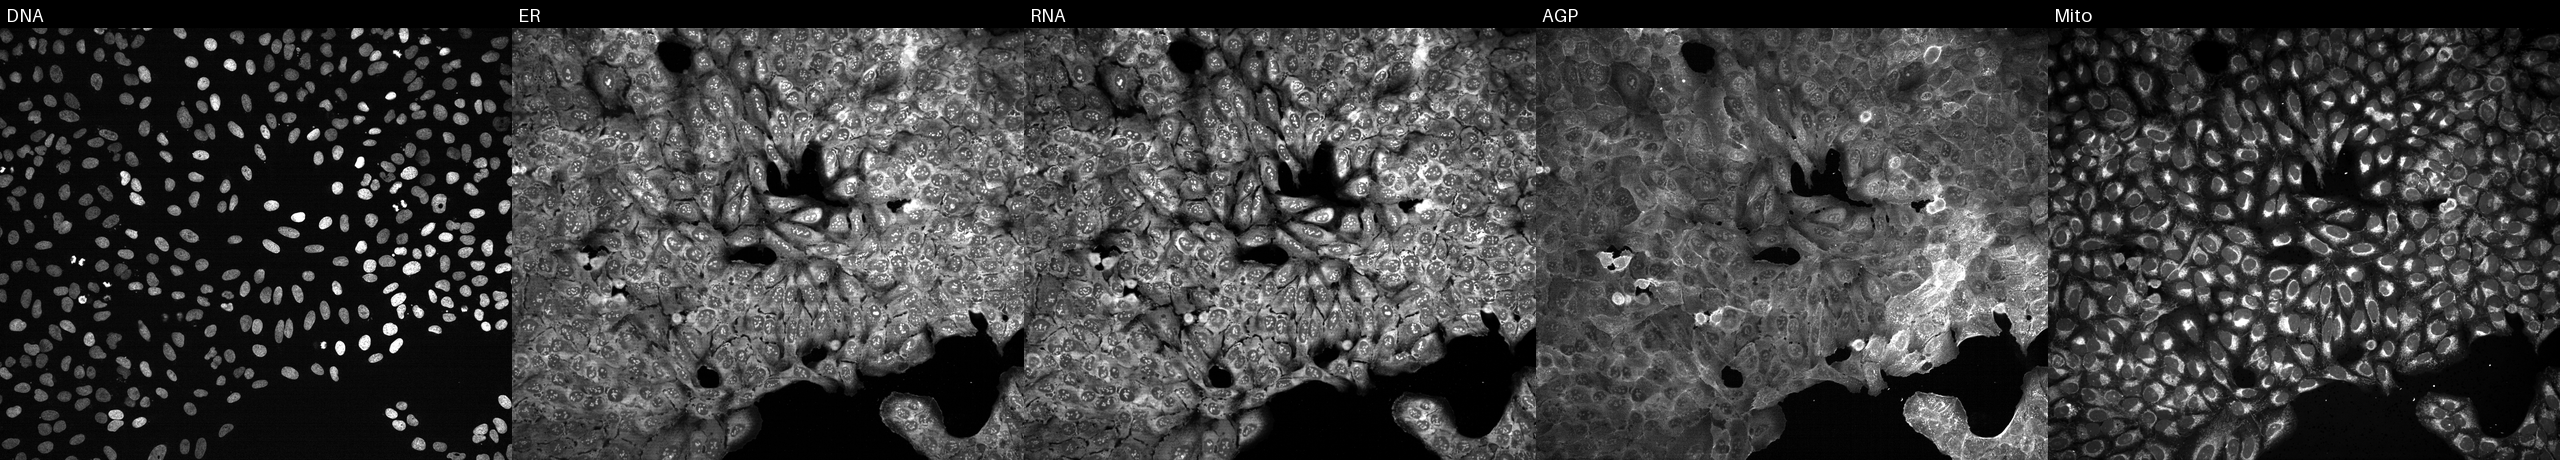
JUMP Cell Painting — CRISPR plate. U2OS cells following CRISPR knockout of FAH (JUMP id JCP2022_802255). The five panels, left to right, show Hoechst 33342, concanavalin A, SYTO 14, phalloidin and WGA, MitoTracker.